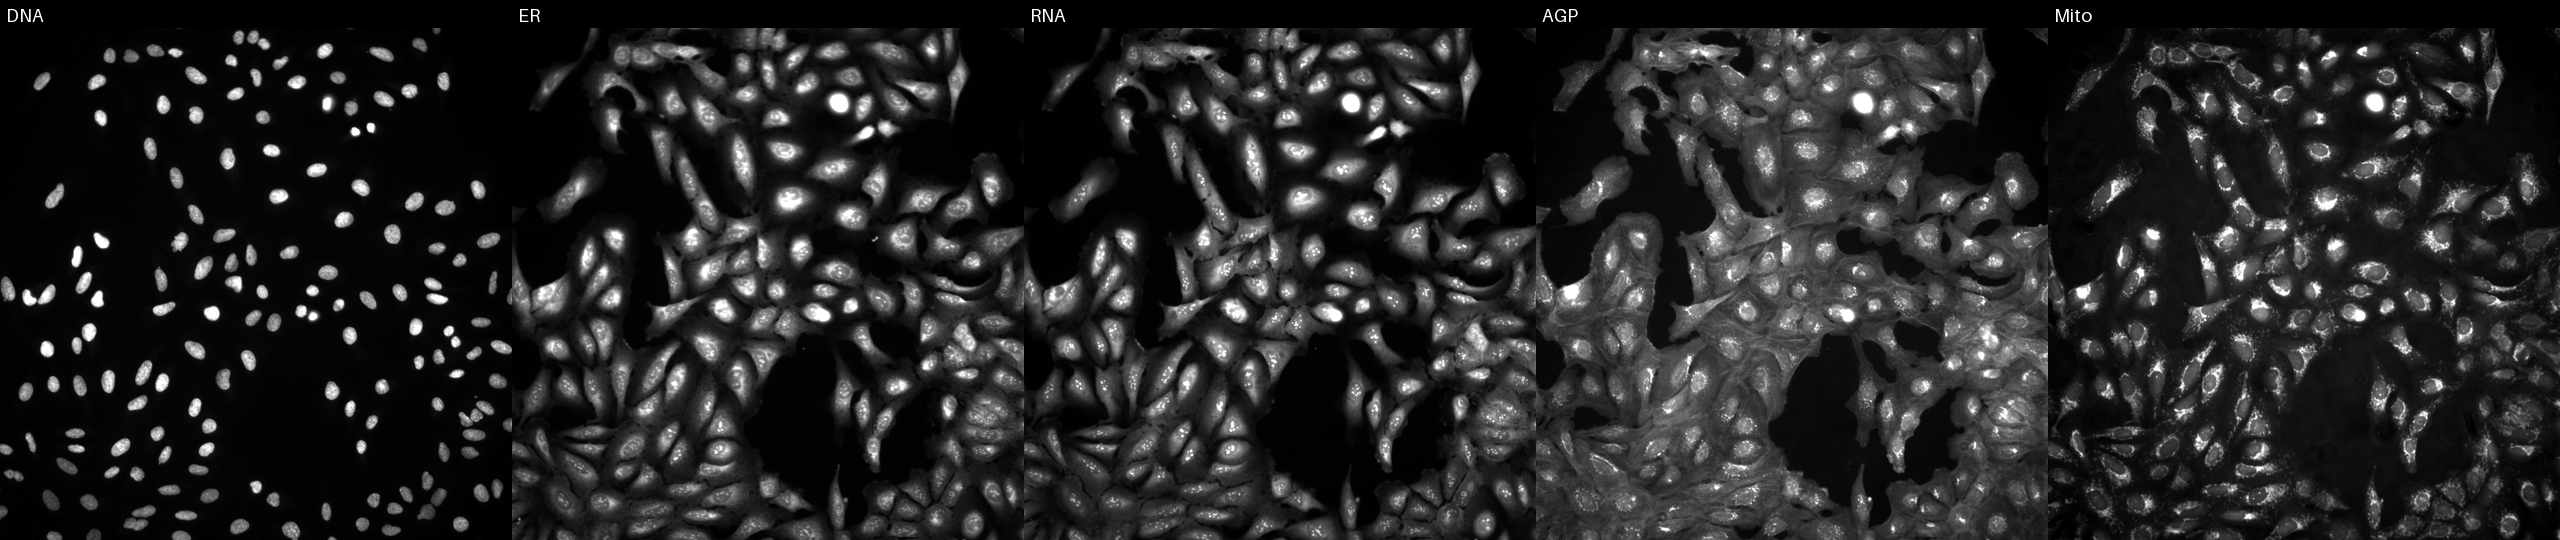
U2OS cells, Cell Painting assay, in an empty control well (no perturbation). From left to right: Hoechst 33342, concanavalin A, SYTO 14, phalloidin and WGA, MitoTracker. Each panel is percentile-stretched 16-bit fluorescence.